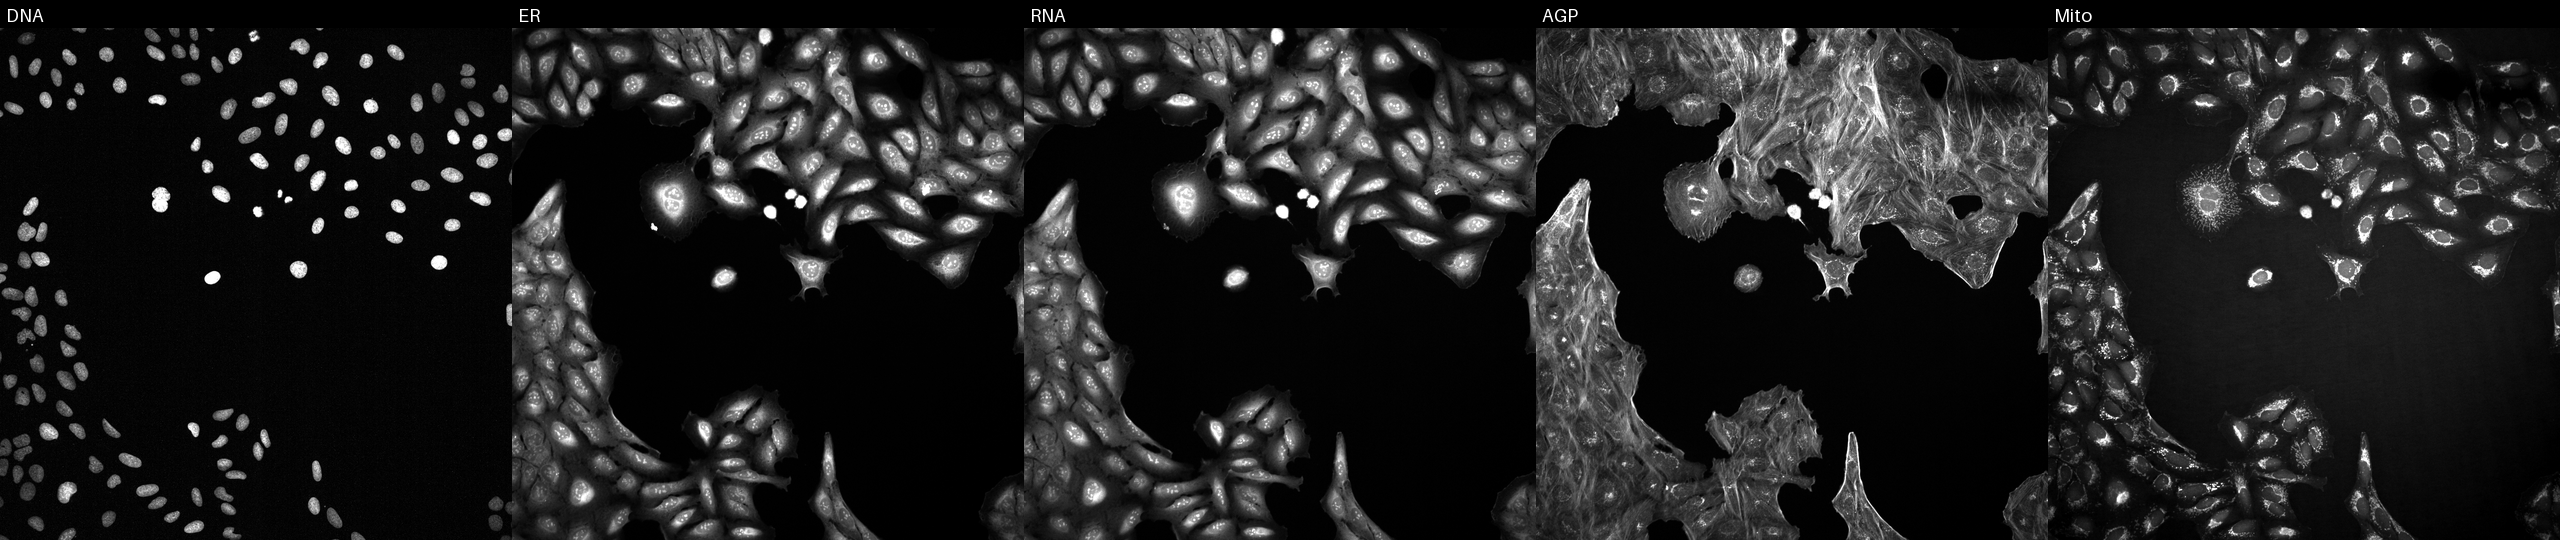
High-content fluorescence microscopy (Cell Painting). Cell line: U2OS. Perturbation: treated with quinidine (positive-control compound). Channels (left→right): DNA (nuclei); ER (endoplasmic reticulum); RNA (nucleoli and cytoplasmic RNA); AGP (actin cytoskeleton, Golgi, and plasma membrane); Mito (mitochondria).